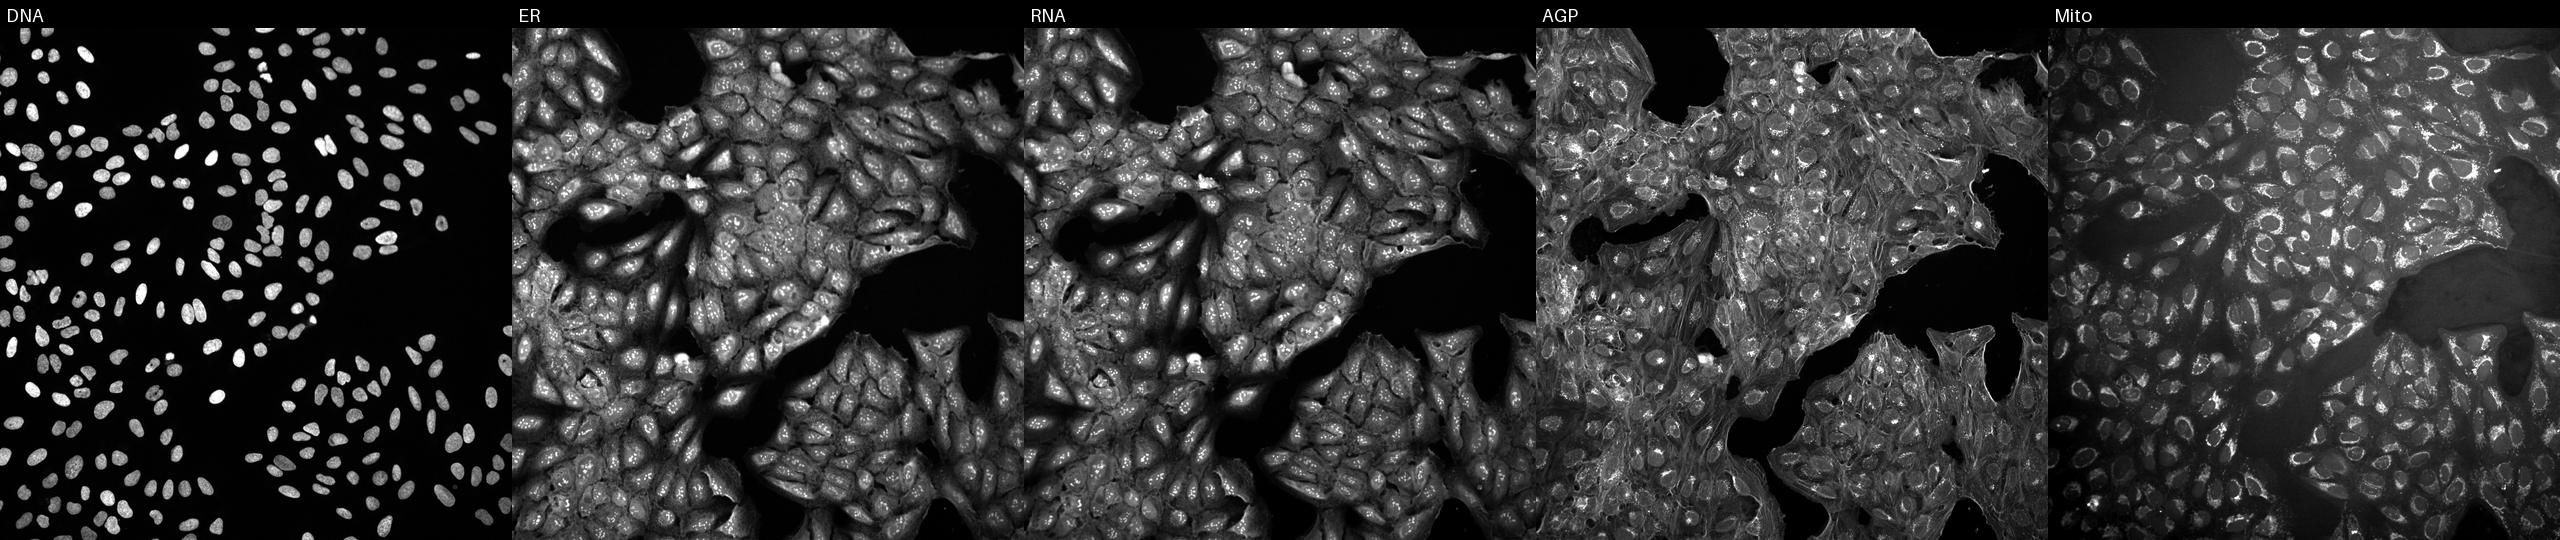
Five-channel Cell Painting image of U2OS cells in an empty control well (no perturbation). From left to right: DNA, ER, RNA, AGP, and Mito. Source 10, plate Dest210531-152149, well B12.